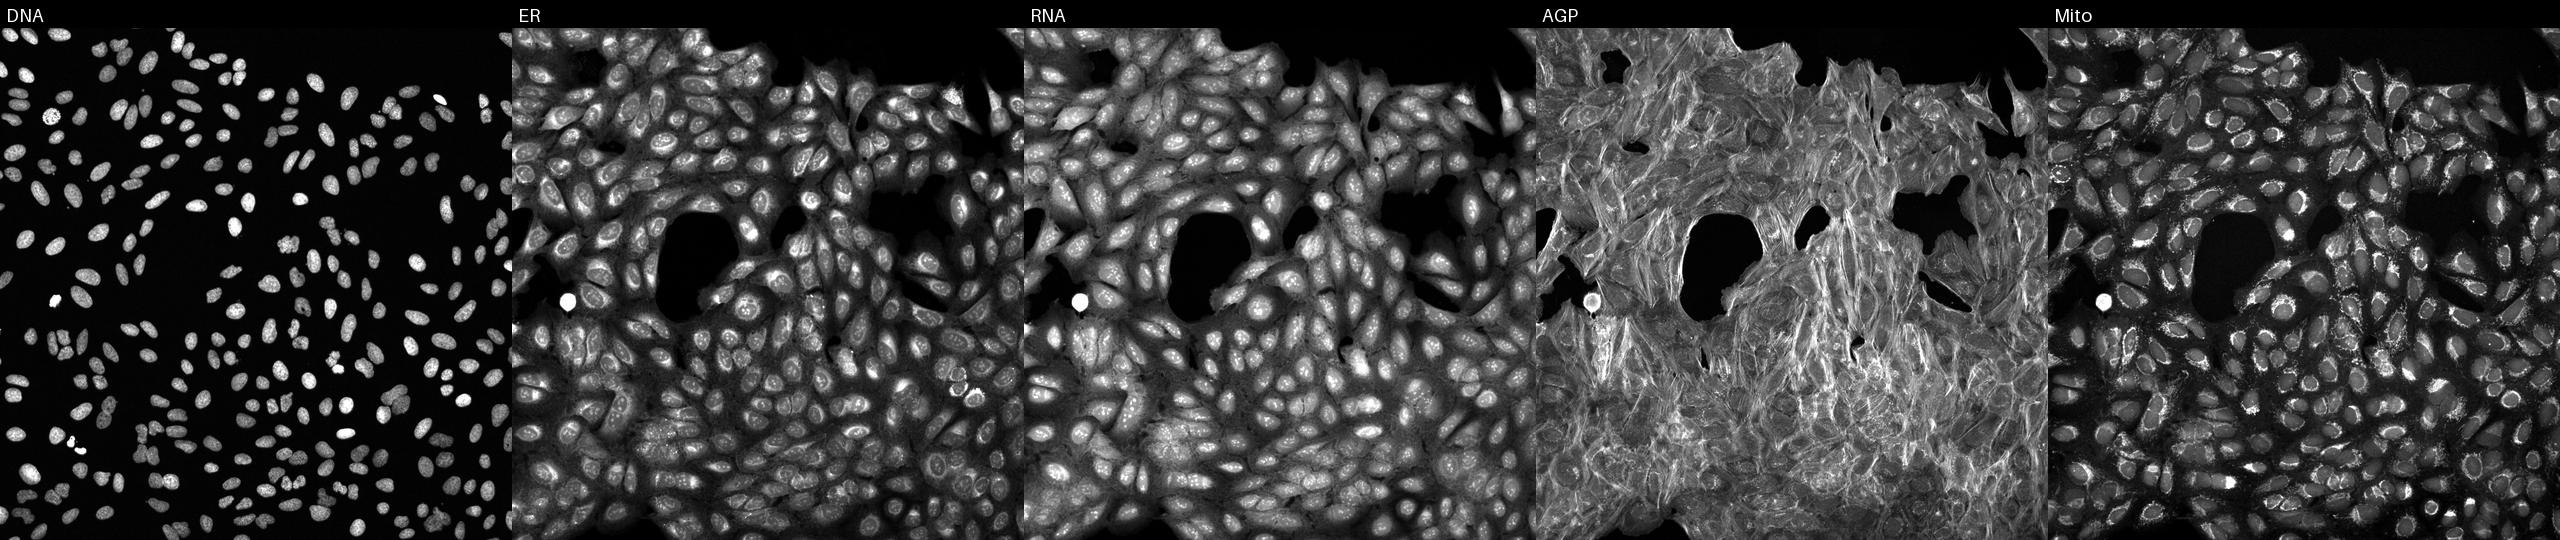
This image strip shows the five Cell Painting channels for a single field of U2OS cells exposed to a small-molecule compound (JUMP id JCP2022_029365). Panels show, left to right, DNA, ER, RNA, AGP, and Mito. Source 6, plate 110000293093, well B19.